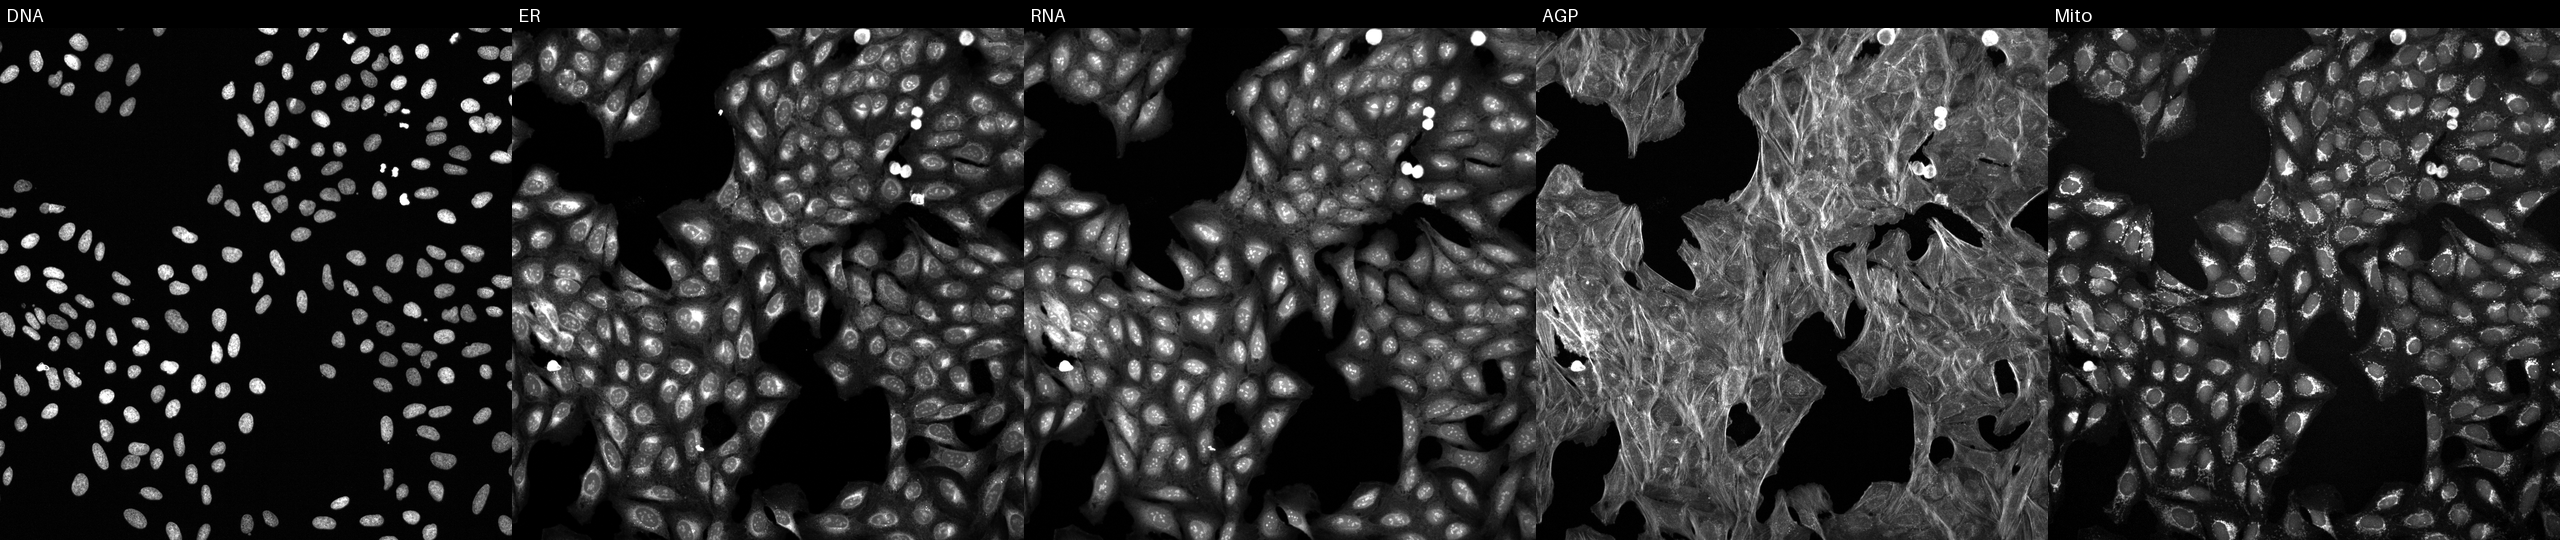
This image strip shows the five Cell Painting channels for a single field of U2OS cells perturbed with a small-molecule compound (InChIKey MDKAFDIKYQMOMF-UHFFFAOYSA-N). Panels show, left to right, DNA, ER, RNA, AGP, and Mito.